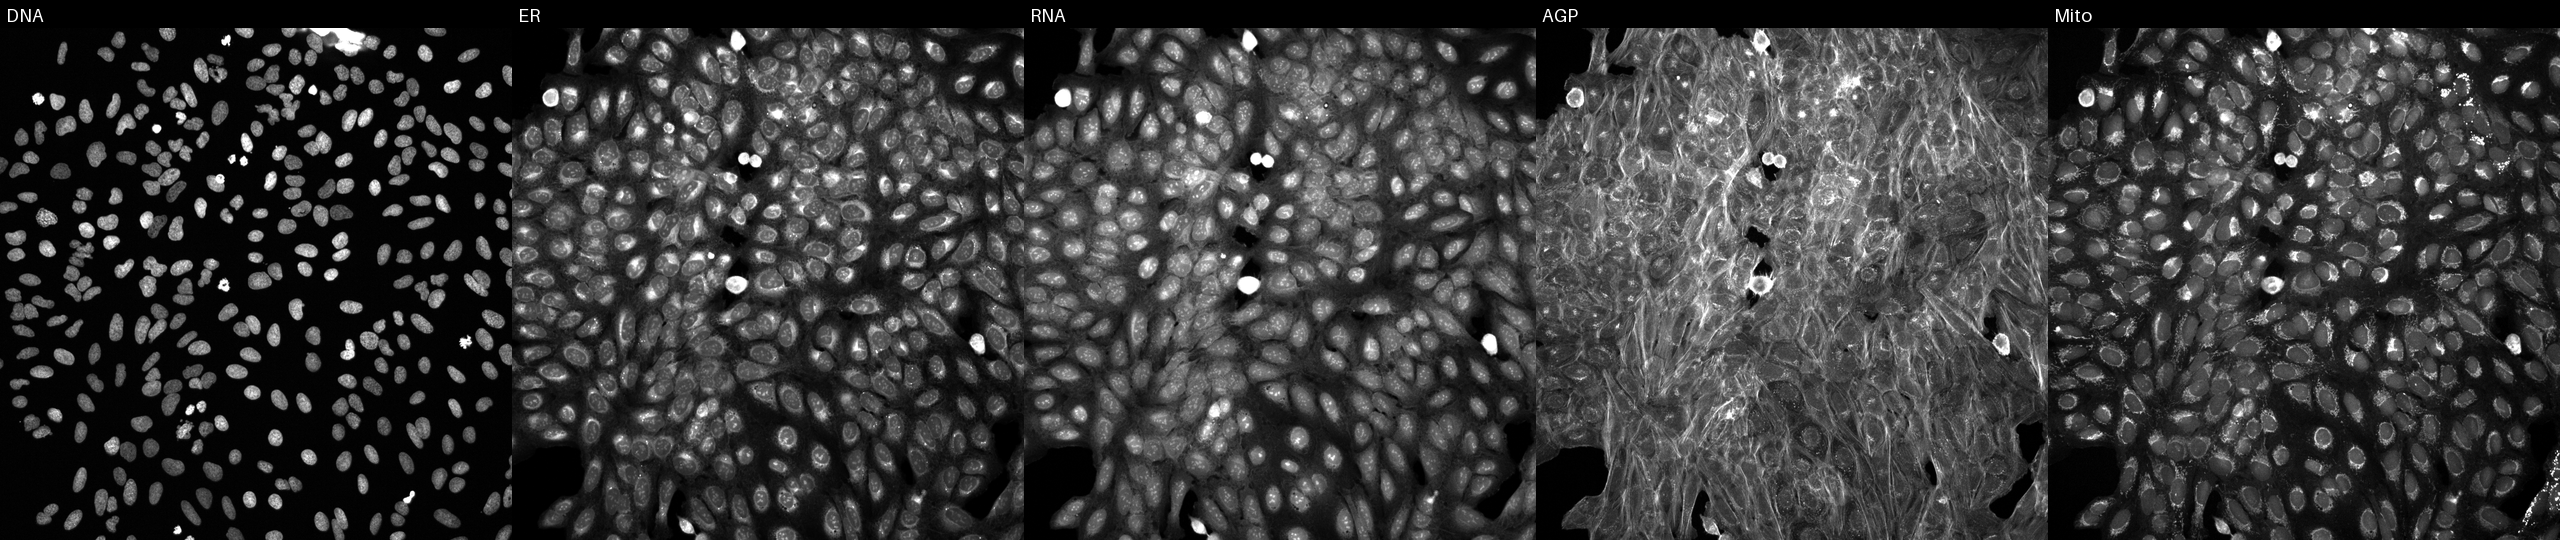
JUMP Cell Painting — TARGET2 plate. U2OS cells exposed to DMSO alone as a negative control. Panels show, left to right, DNA, ER, RNA, AGP, and Mito. Source 6, plate 110000294901, well I09.